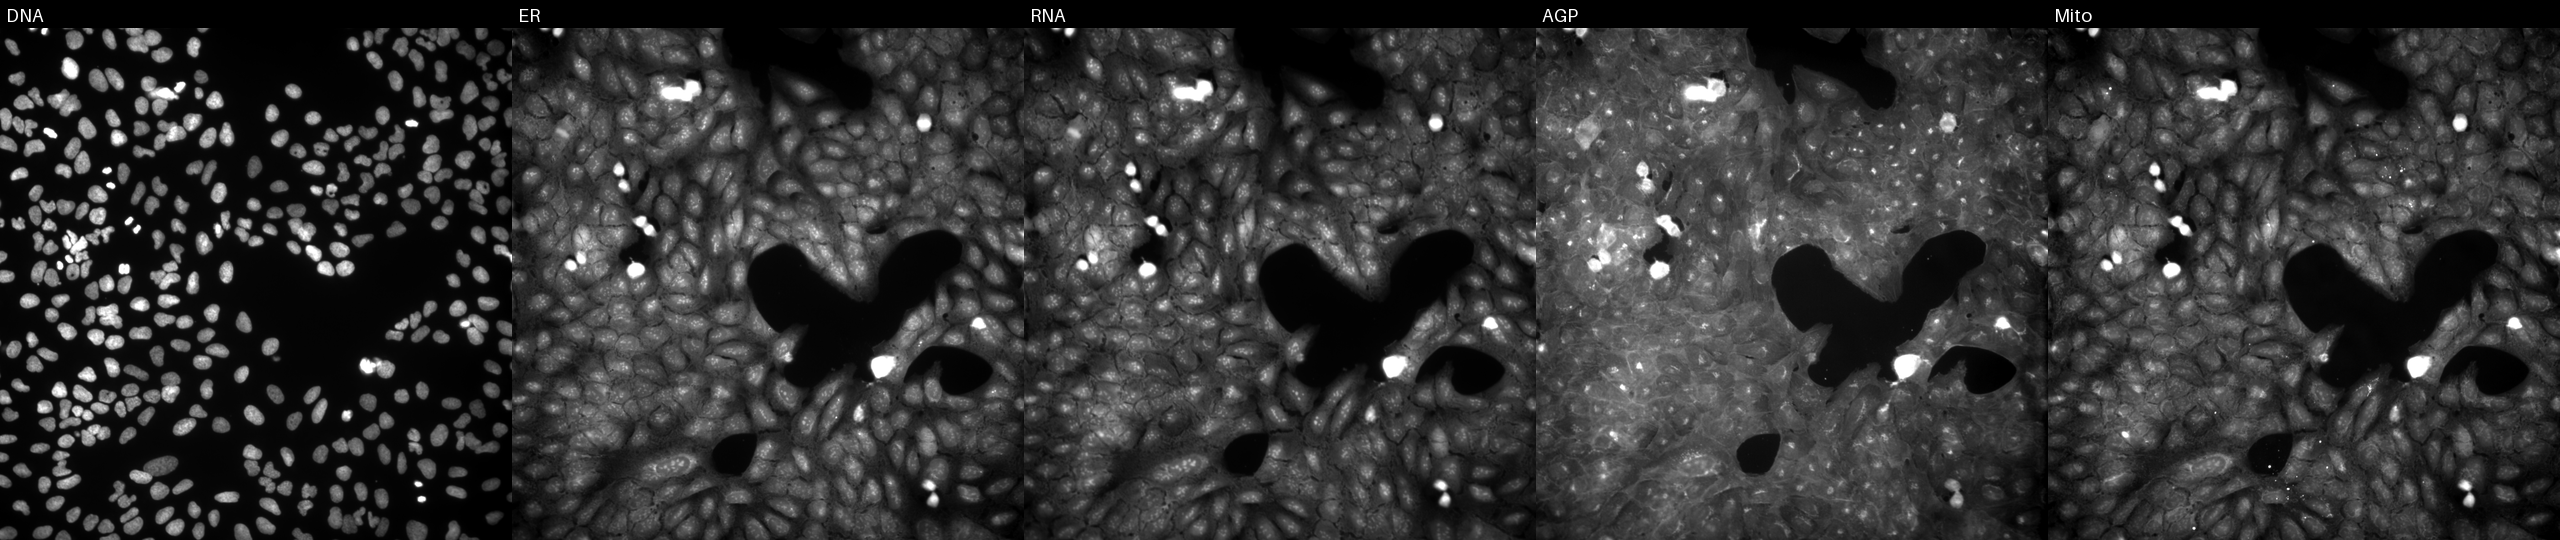
This image strip shows the five Cell Painting channels for a single field of U2OS cells perturbed with a small-molecule compound (InChIKey JNJQPGQRNYZXRG-UHFFFAOYSA-N). The five panels, left to right, show DNA (nuclei); ER (endoplasmic reticulum); RNA (nucleoli and cytoplasmic RNA); AGP (actin cytoskeleton, Golgi, and plasma membrane); Mito (mitochondria).